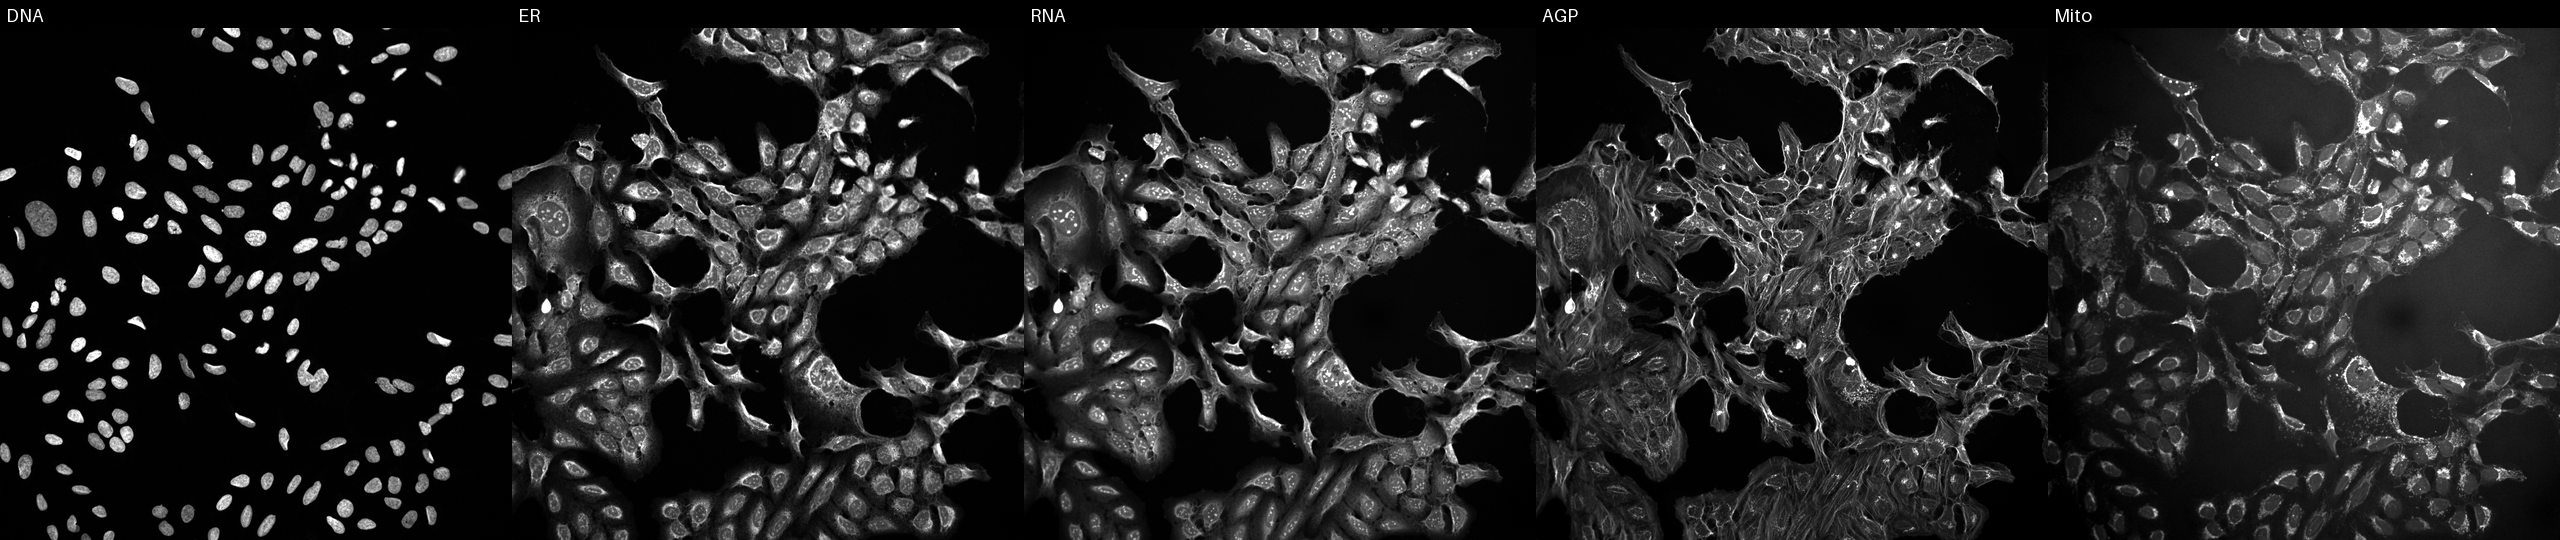
Five-channel Cell Painting image of U2OS cells treated with a small-molecule compound (InChIKey AKVCXBGMQXUBTB-UHFFFAOYSA-N) (JUMP id JCP2022_002083). The five panels, left to right, show DNA, ER, RNA, AGP, and Mito.